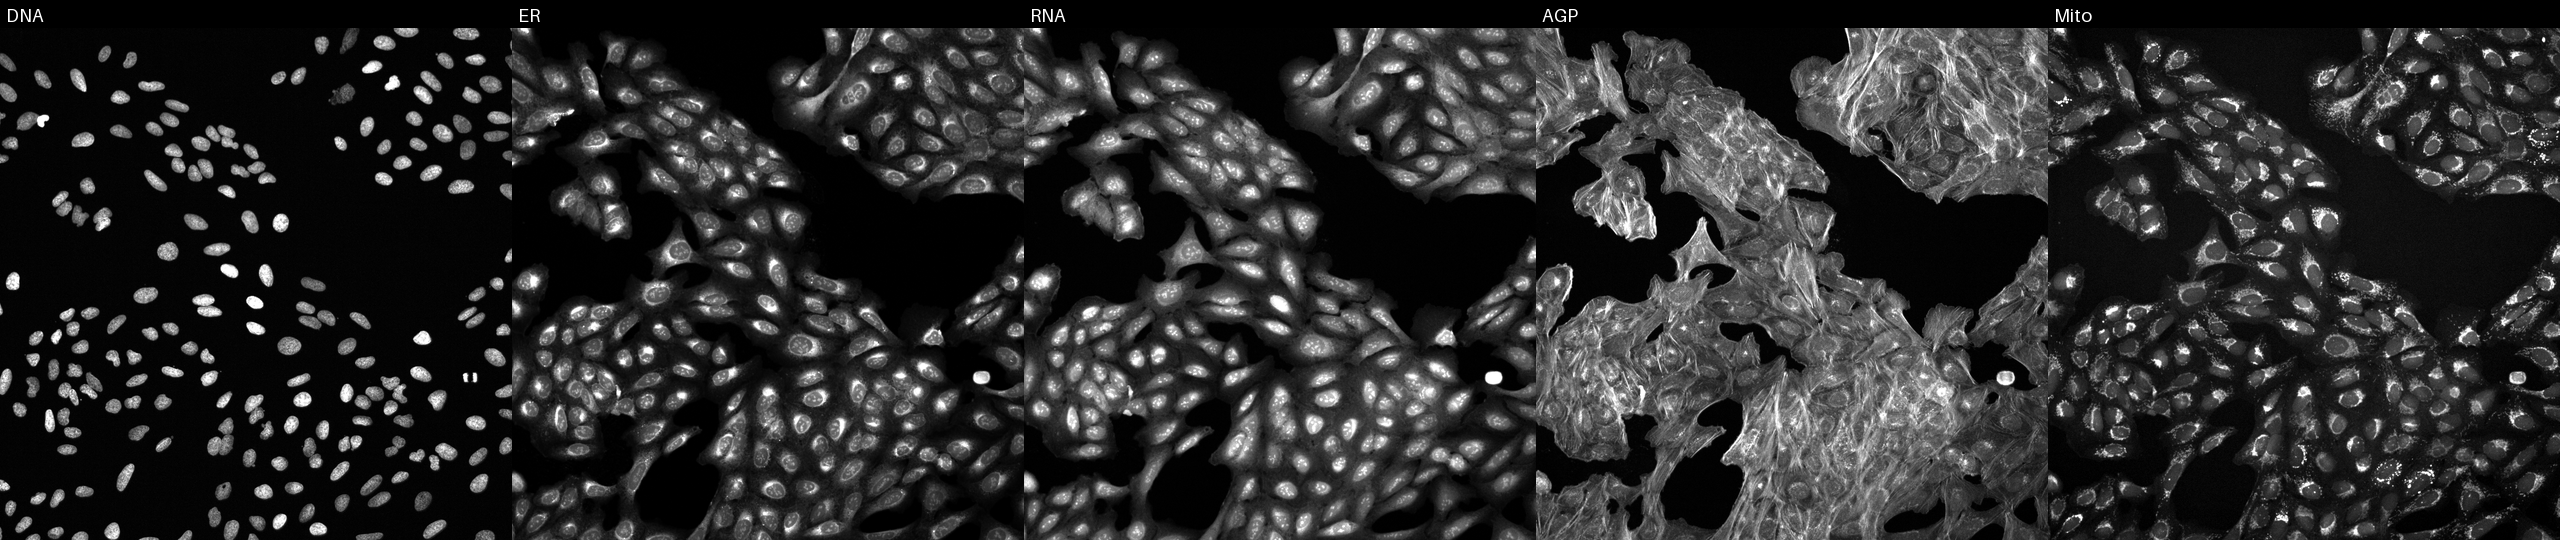
The five panels, left to right, show Hoechst 33342, concanavalin A, SYTO 14, phalloidin and WGA, MitoTracker. U2OS osteosarcoma cells perturbed with a small-molecule compound (InChIKey ATXRXDONESXMOM-UHFFFAOYSA-N) (JUMP id JCP2022_003844). Cell Painting assay, JUMP-CP dataset.